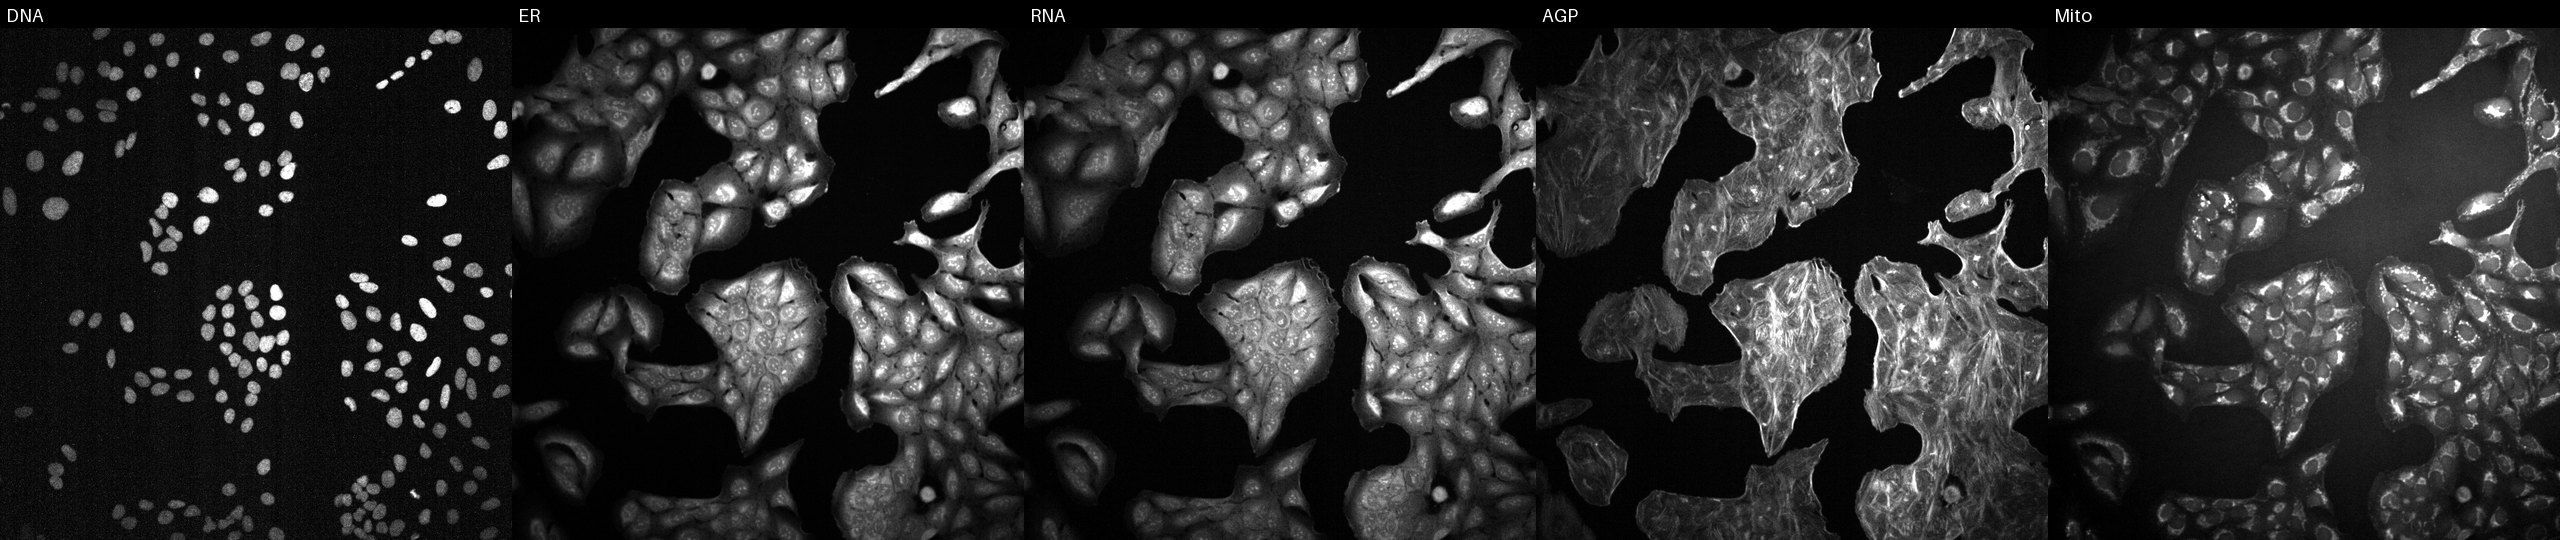
This image strip shows the five Cell Painting channels for a single field of U2OS cells treated with DMSO vehicle only (negative control) (JUMP id JCP2022_033924). From left to right: DNA, ER, RNA, AGP, and Mito.